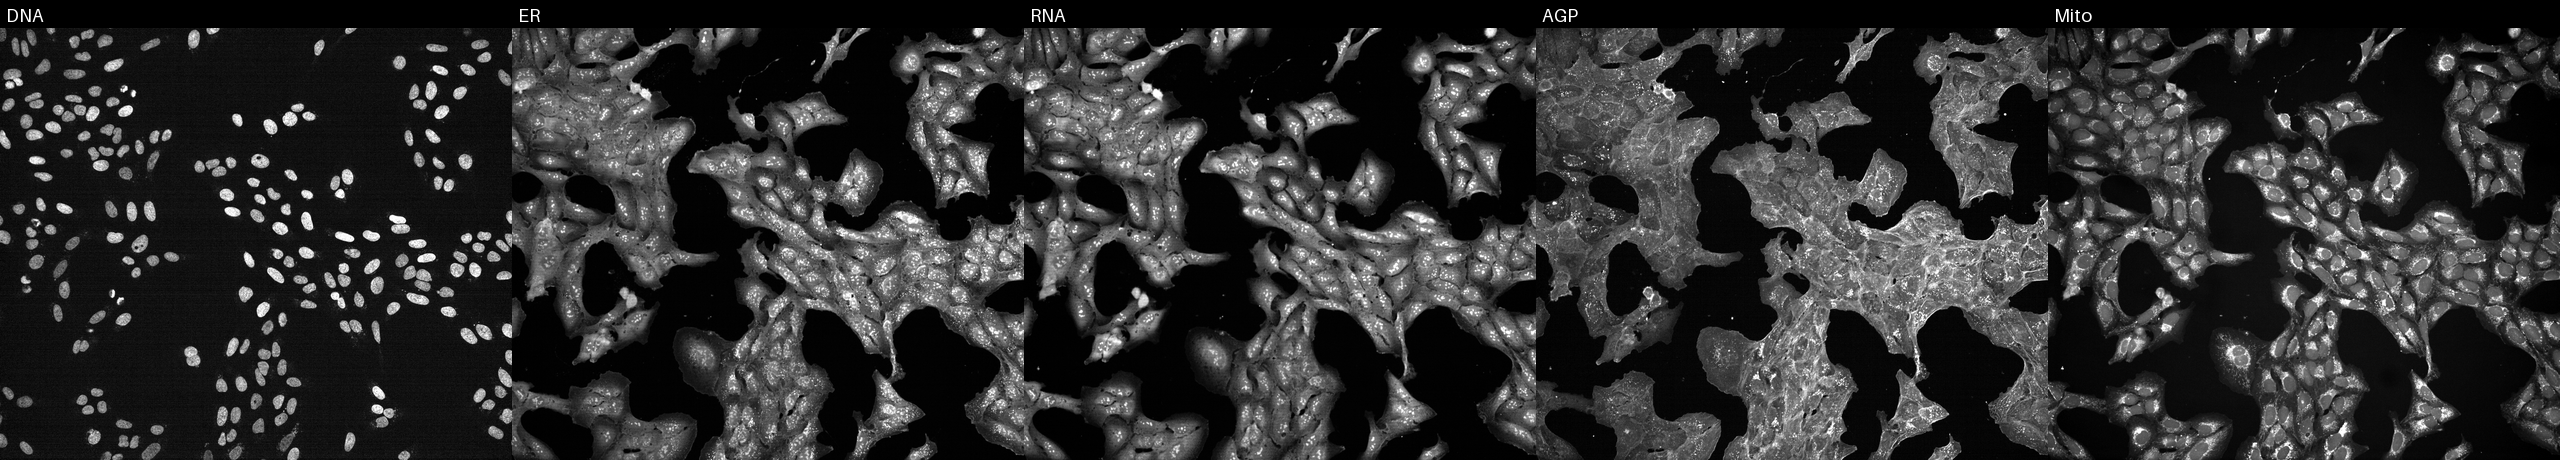
High-content fluorescence microscopy (Cell Painting). Cell line: U2OS. Perturbation: exposed to a small-molecule compound (JUMP id JCP2022_109350). The five panels, left to right, show Hoechst 33342, concanavalin A, SYTO 14, phalloidin and WGA, MitoTracker.